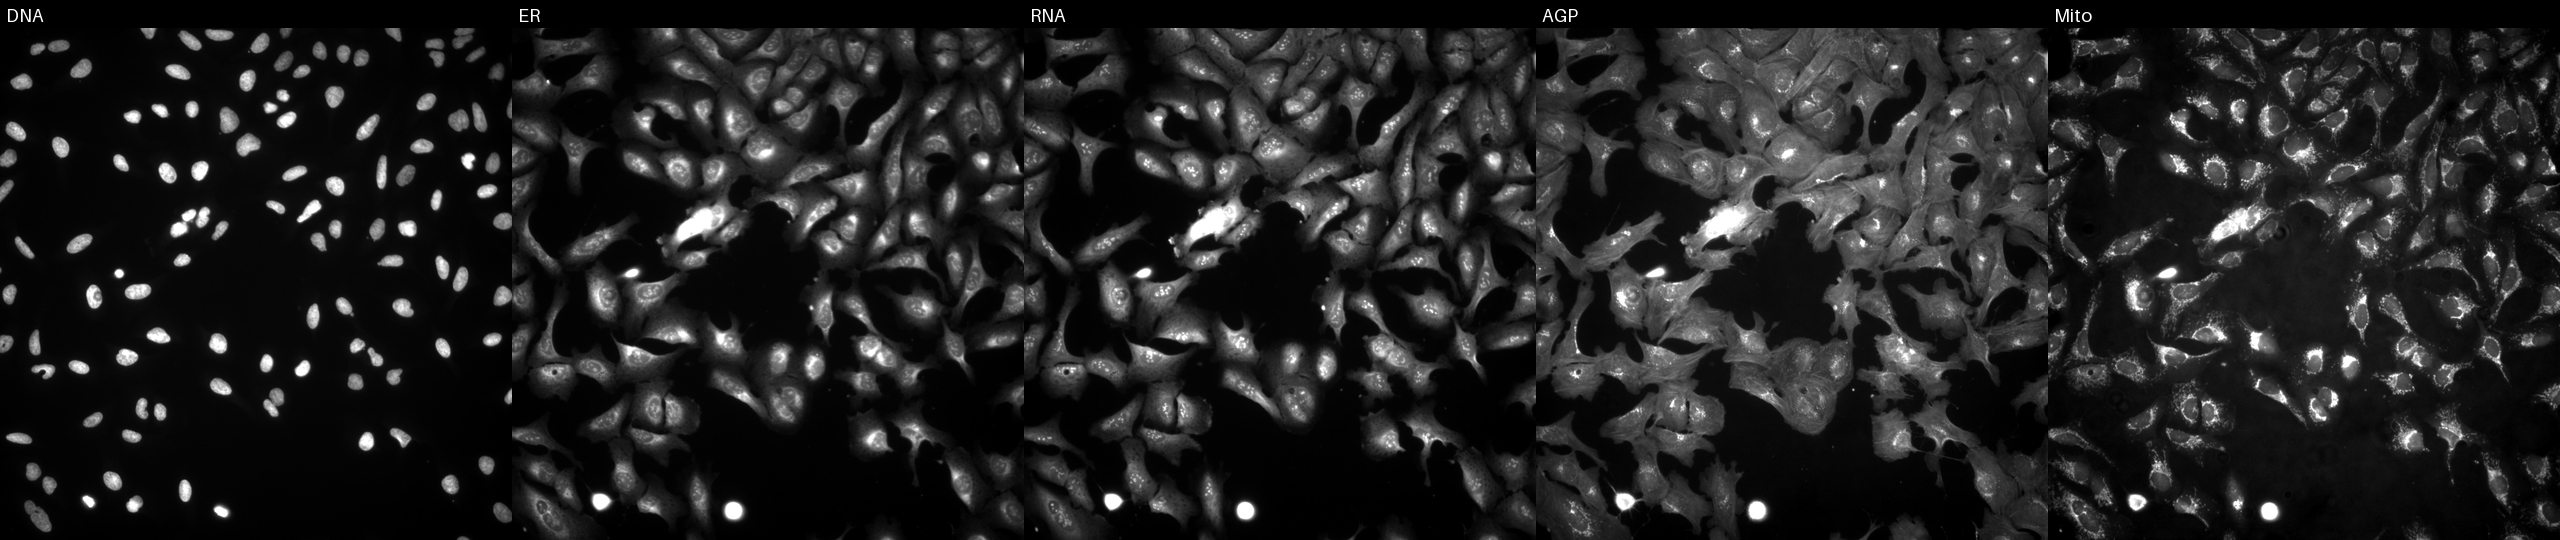
This image strip shows the five Cell Painting channels for a single field of U2OS cells in an empty control well (no perturbation) (JUMP id JCP2022_999999). From left to right: DNA, ER, RNA, AGP, and Mito.